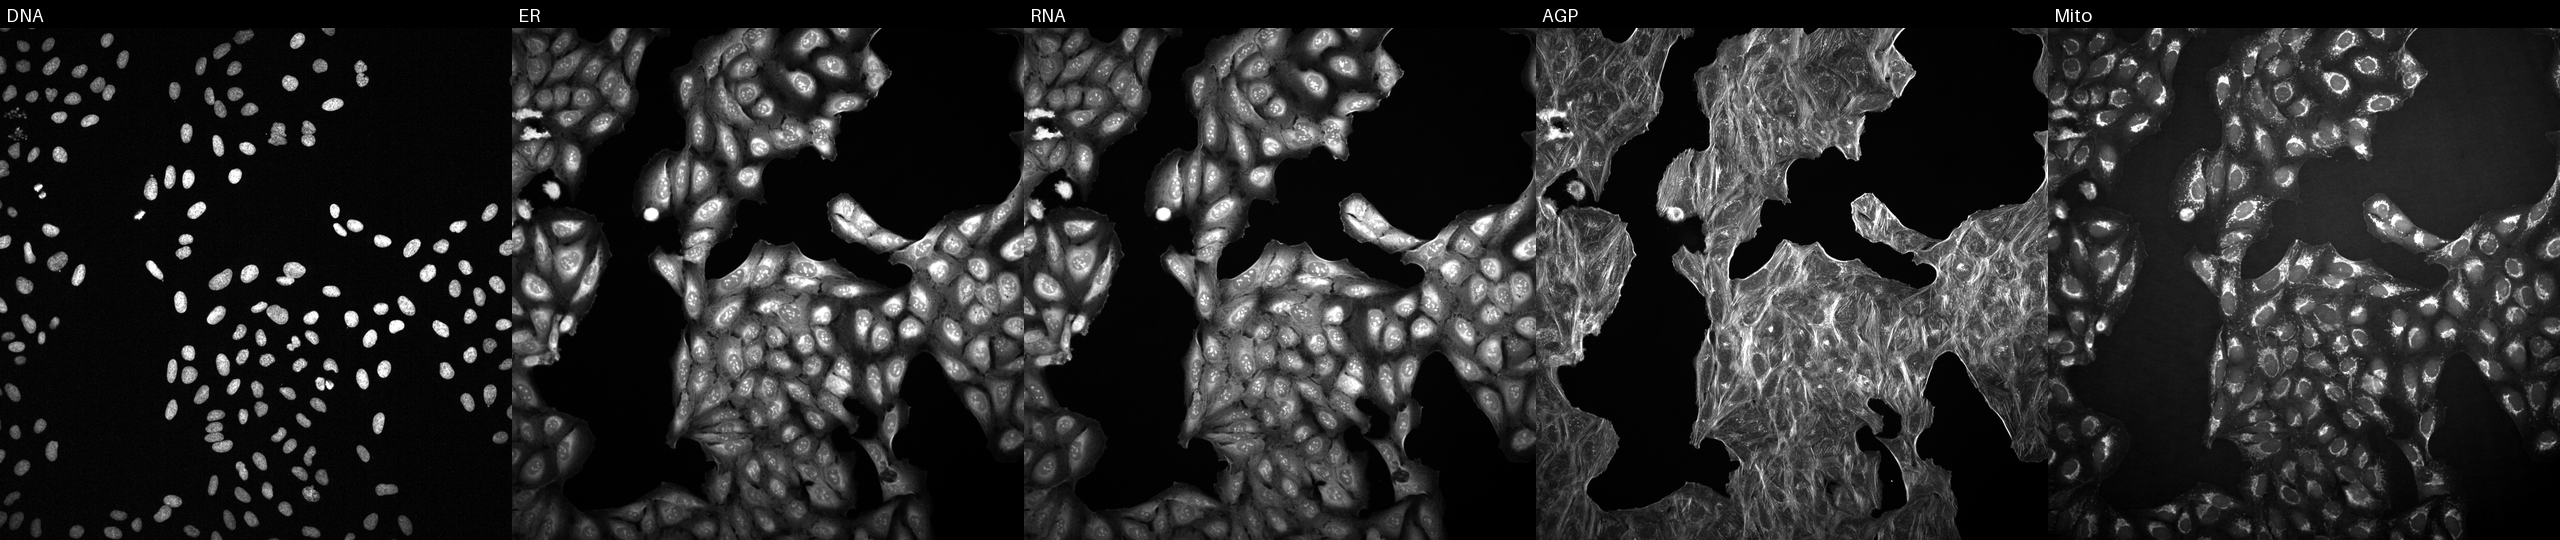
Panels show, left to right, DNA, ER, RNA, AGP, and Mito. U2OS osteosarcoma cells with an unidentified perturbation (not annotated in JUMP metadata). Cell Painting assay, JUMP-CP dataset. Source 2, plate 1053601756, well J12.